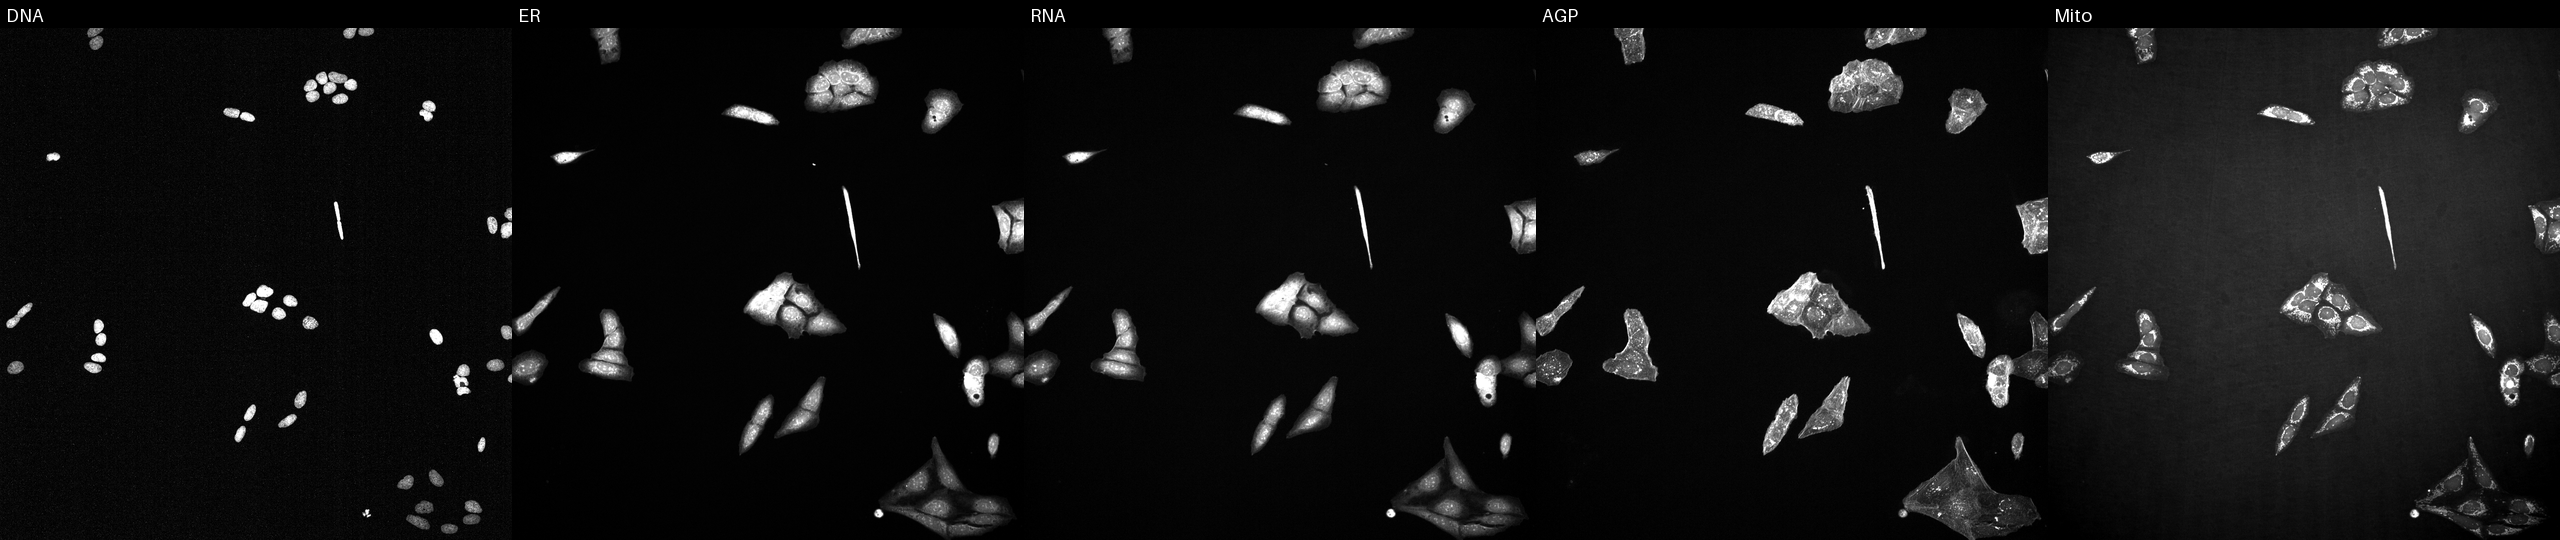
This image strip shows the five Cell Painting channels for a single field of U2OS cells treated with a small-molecule compound (InChIKey NVRXTLZYXZNATH-UHFFFAOYSA-N). From left to right: Hoechst 33342, concanavalin A, SYTO 14, phalloidin and WGA, MitoTracker. Source 2, plate 1053600674, well B02.